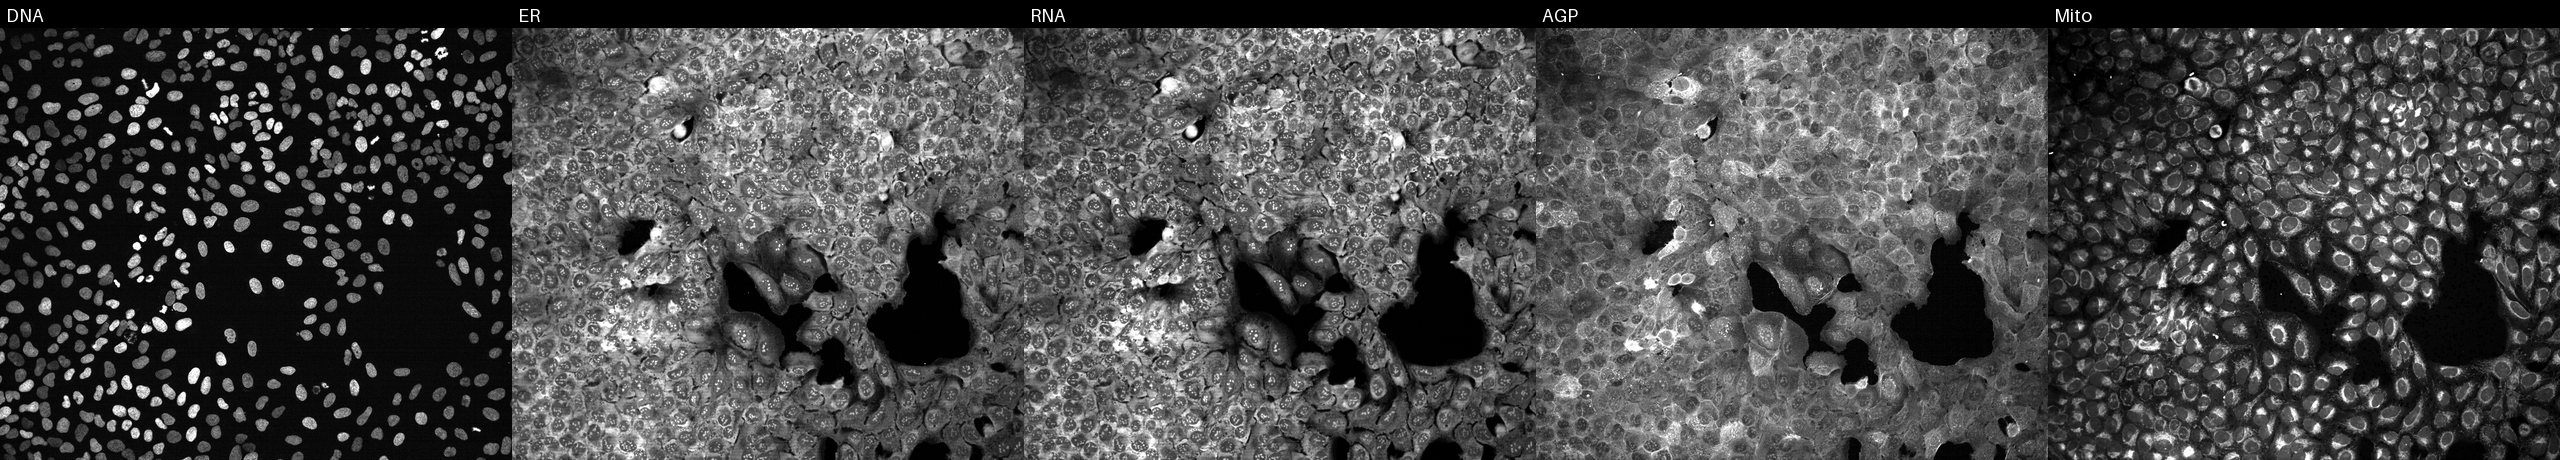
JUMP Cell Painting — CRISPR plate. U2OS cells exposed to DMSO alone as a negative control. Channels (left→right): DNA, ER, RNA, AGP, and Mito. Source 13, plate CP-CC9-R2-02, well H23.